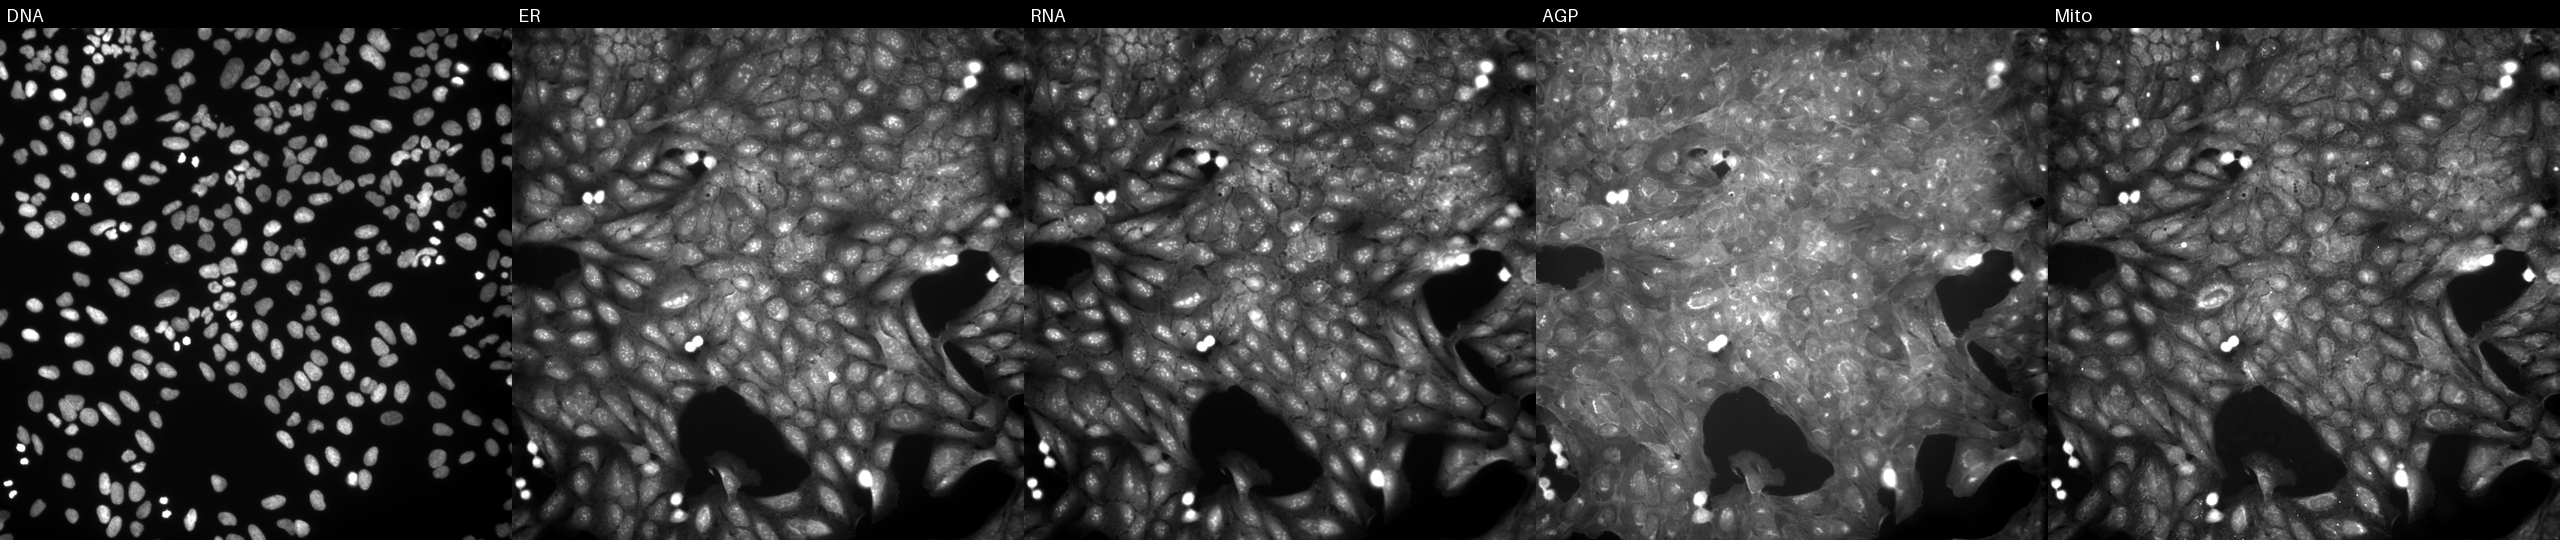
JUMP Cell Painting — COMPOUND plate. U2OS cells exposed to a small-molecule compound (InChIKey LOXVWIQDQQXLKB-UHFFFAOYSA-N) [SMILES: CC(=O)Oc1ccc(C(=O)Nc2cccc(C(=O)NC(C)(C)C)c2)cc1]. From left to right: DNA, ER, RNA, AGP, and Mito. Source 9, plate GR00003381, well B34.